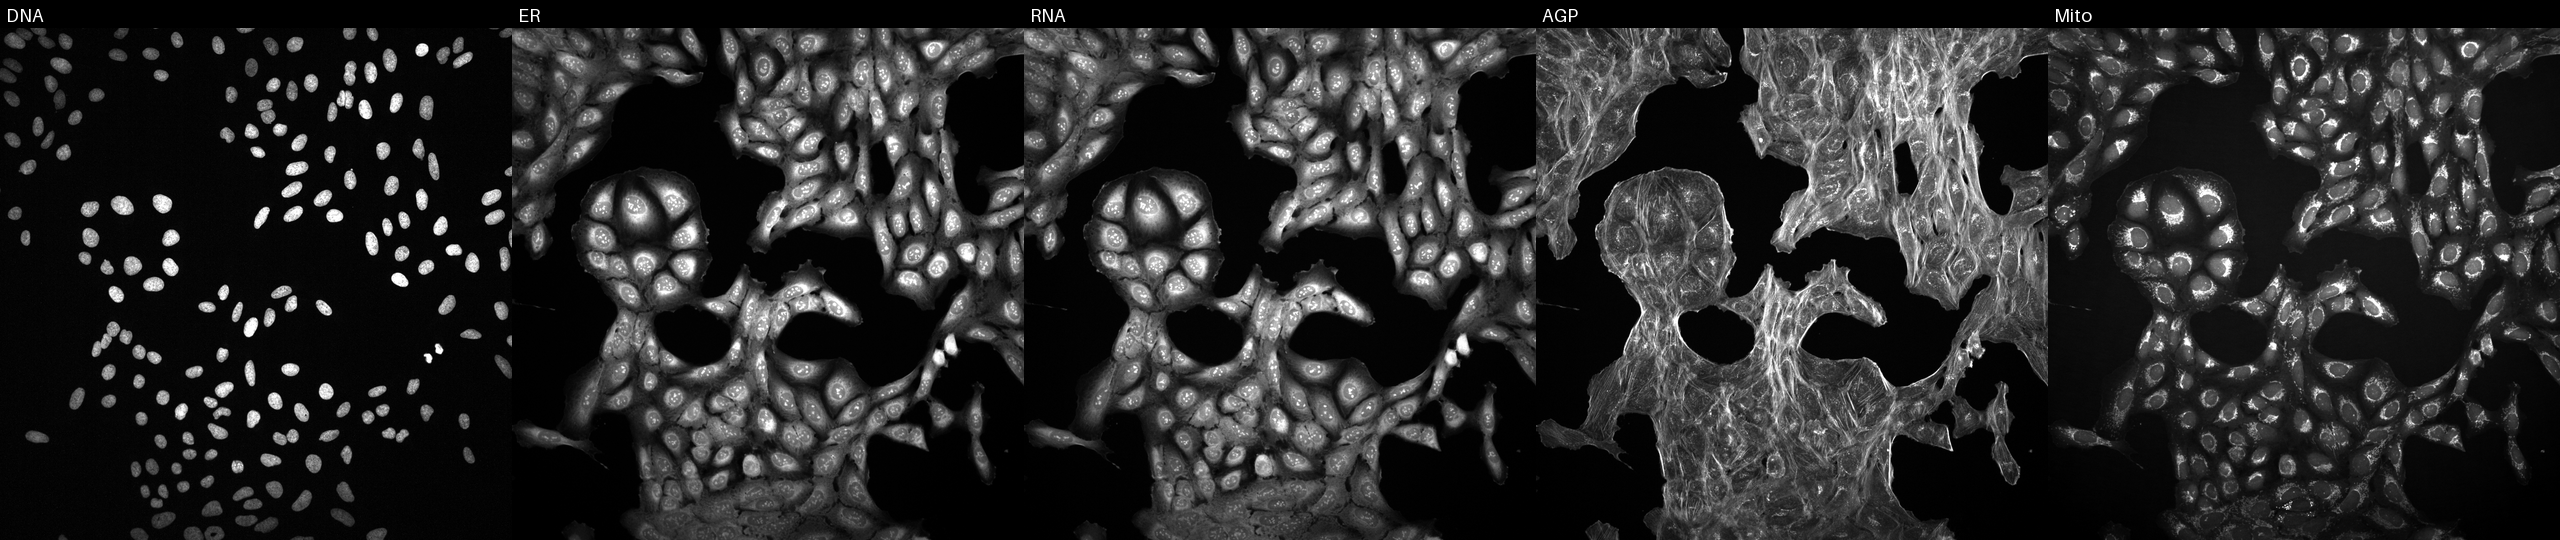
Five-channel Cell Painting image of U2OS cells treated with a small-molecule compound [SMILES: Cc1cn[nH]c1] (JUMP id JCP2022_078588). From left to right: DNA (nuclei); ER (endoplasmic reticulum); RNA (nucleoli and cytoplasmic RNA); AGP (actin cytoskeleton, Golgi, and plasma membrane); Mito (mitochondria). Source 2, plate 1053597936, well O06.